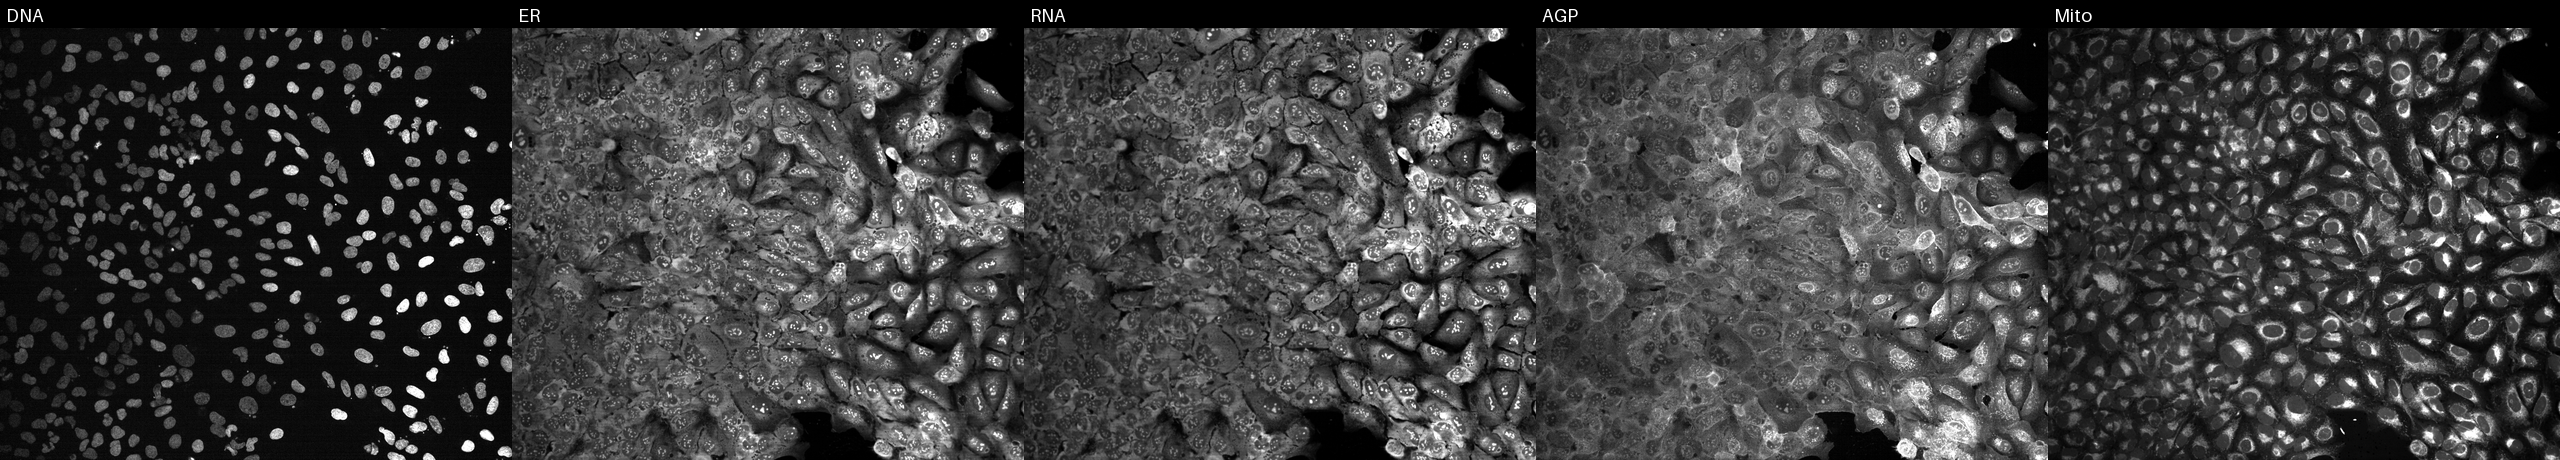
U2OS cells, Cell Painting assay, with REG3A knocked out by CRISPR. Panels show, left to right, DNA, ER, RNA, AGP, and Mito. Each panel is percentile-stretched 16-bit fluorescence. Source 13, plate CP-CC9-R4-04, well D05.